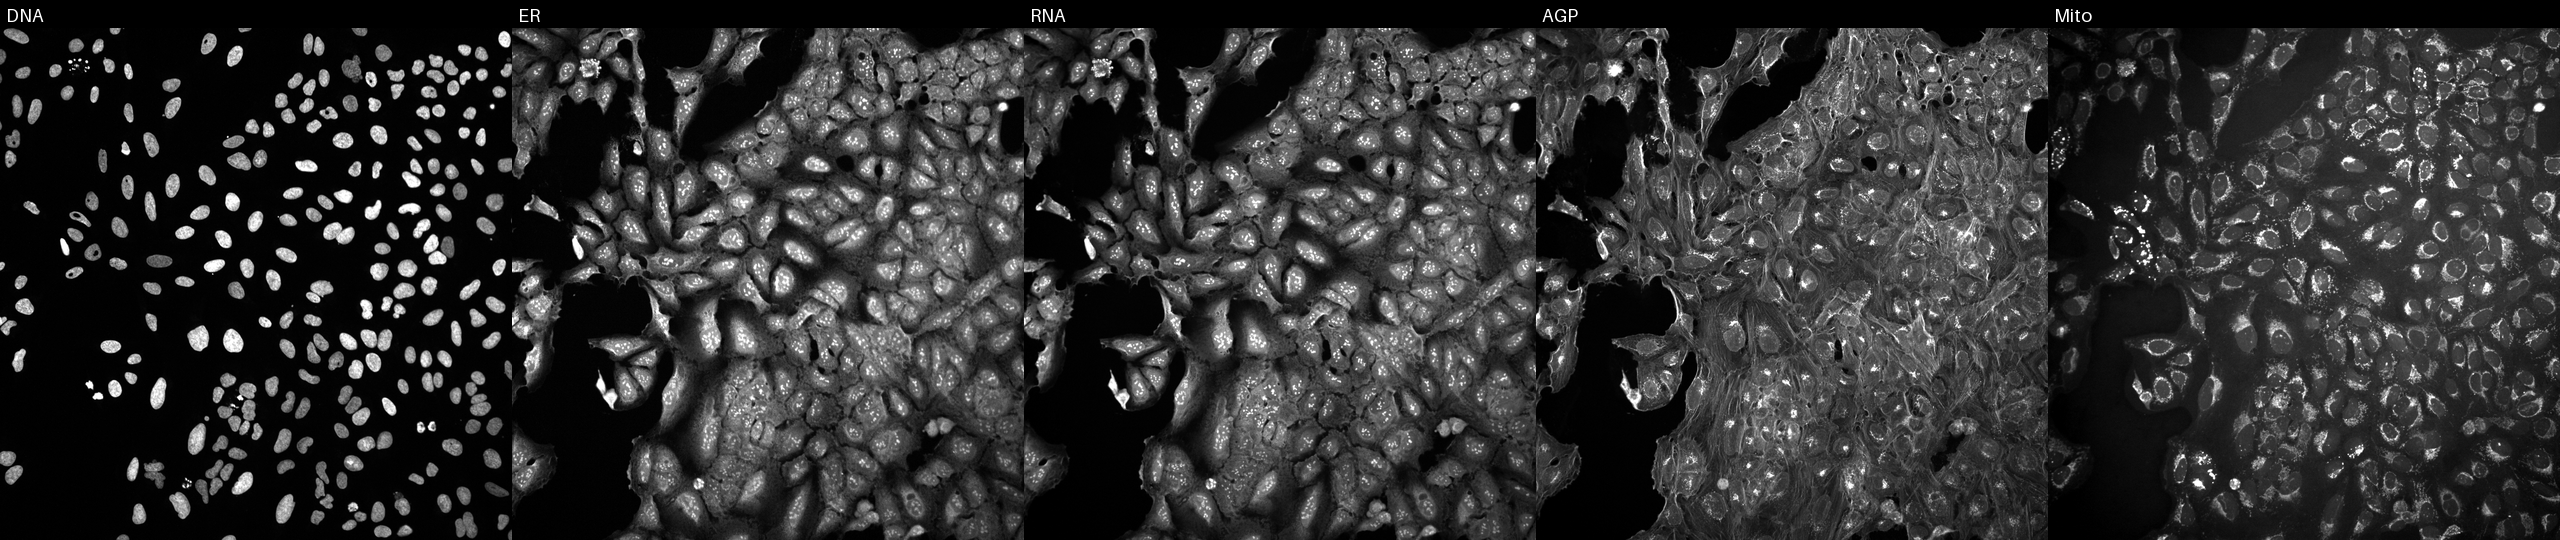
U2OS cells, Cell Painting assay, perturbed with a small-molecule compound (InChIKey LGEHUDIZQMAOKZ-UHFFFAOYSA-N) [SMILES: Cc1ccc(F)cc1CN1CCN(C)C2(CCC(=O)N(C)CC2)C1] (JUMP id JCP2022_049221). Channels (left→right): DNA, ER, RNA, AGP, and Mito. Each panel is percentile-stretched 16-bit fluorescence. Source 10, plate Dest210531-152149, well M12.